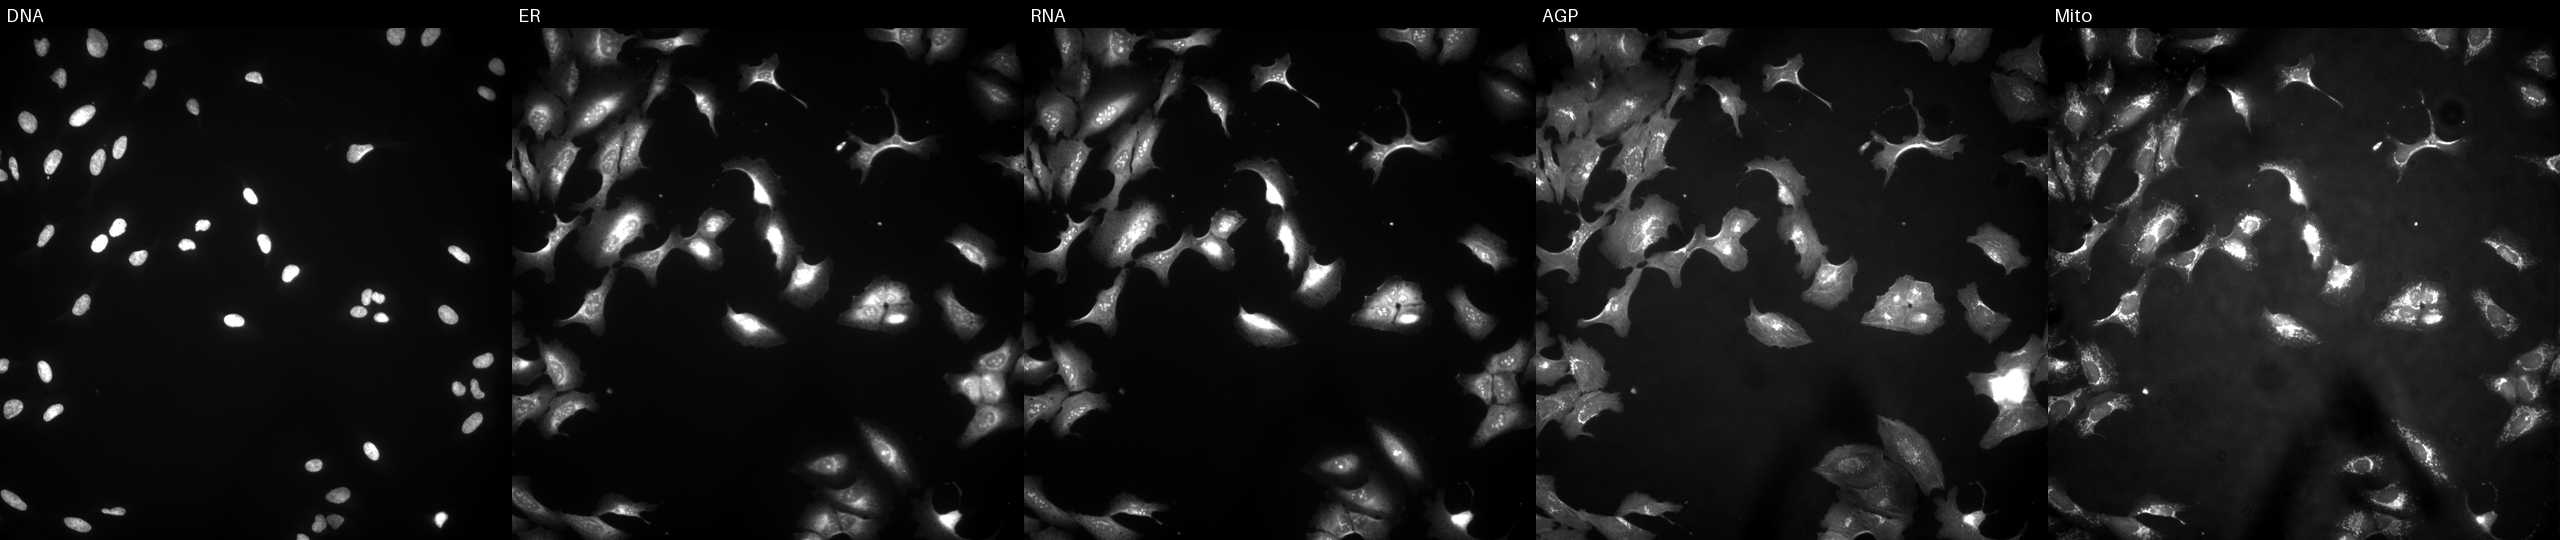
Five-channel Cell Painting image of U2OS cells overexpressing KLHL36 via ORF transduction. Channels (left→right): DNA (nuclei); ER (endoplasmic reticulum); RNA (nucleoli and cytoplasmic RNA); AGP (actin cytoskeleton, Golgi, and plasma membrane); Mito (mitochondria).